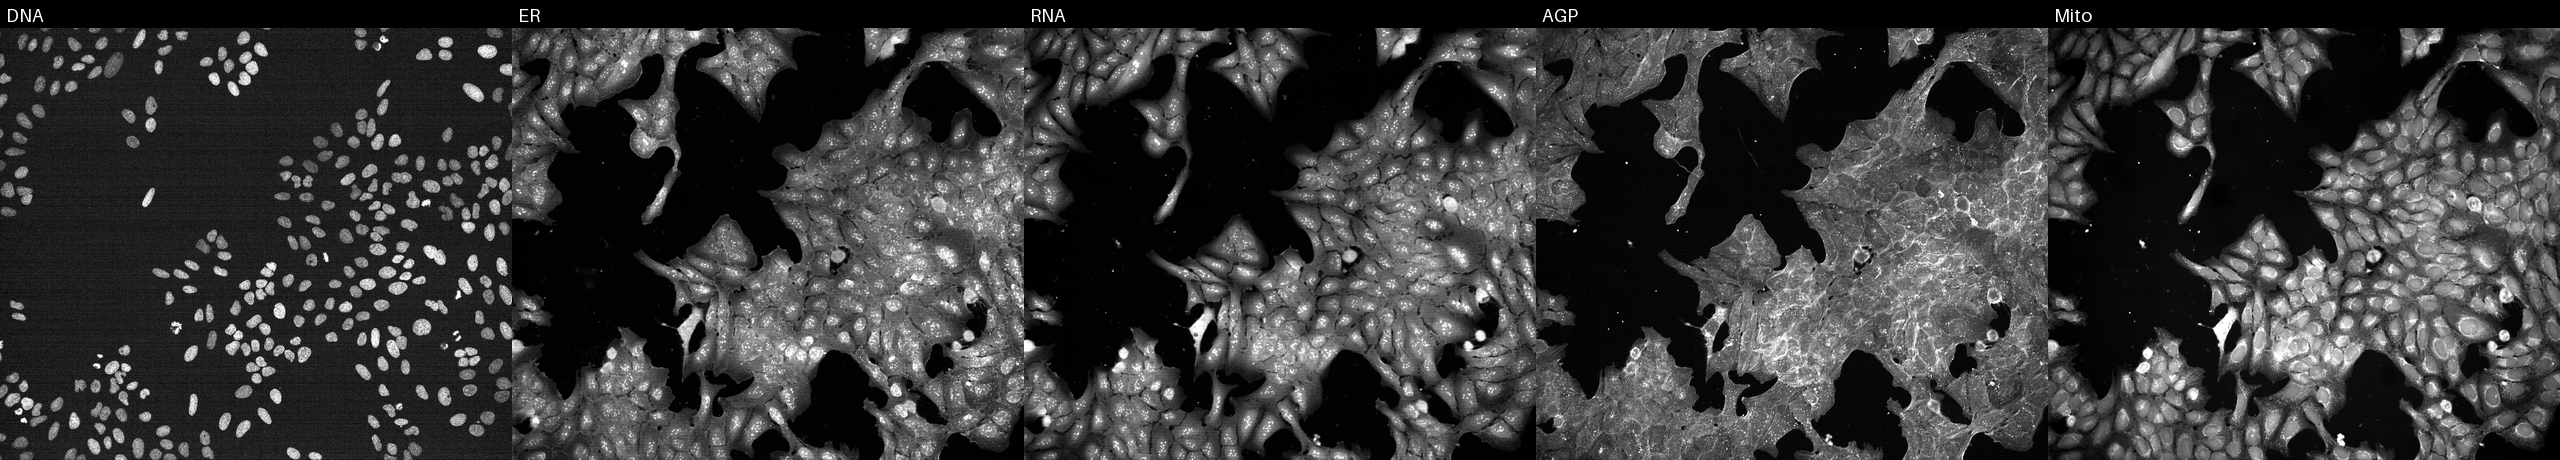
U2OS cells, Cell Painting assay, exposed to a small-molecule compound (InChIKey XDJCLCLBSGGNKS-UHFFFAOYSA-N). The five panels, left to right, show DNA, ER, RNA, AGP, and Mito. Each panel is percentile-stretched 16-bit fluorescence.